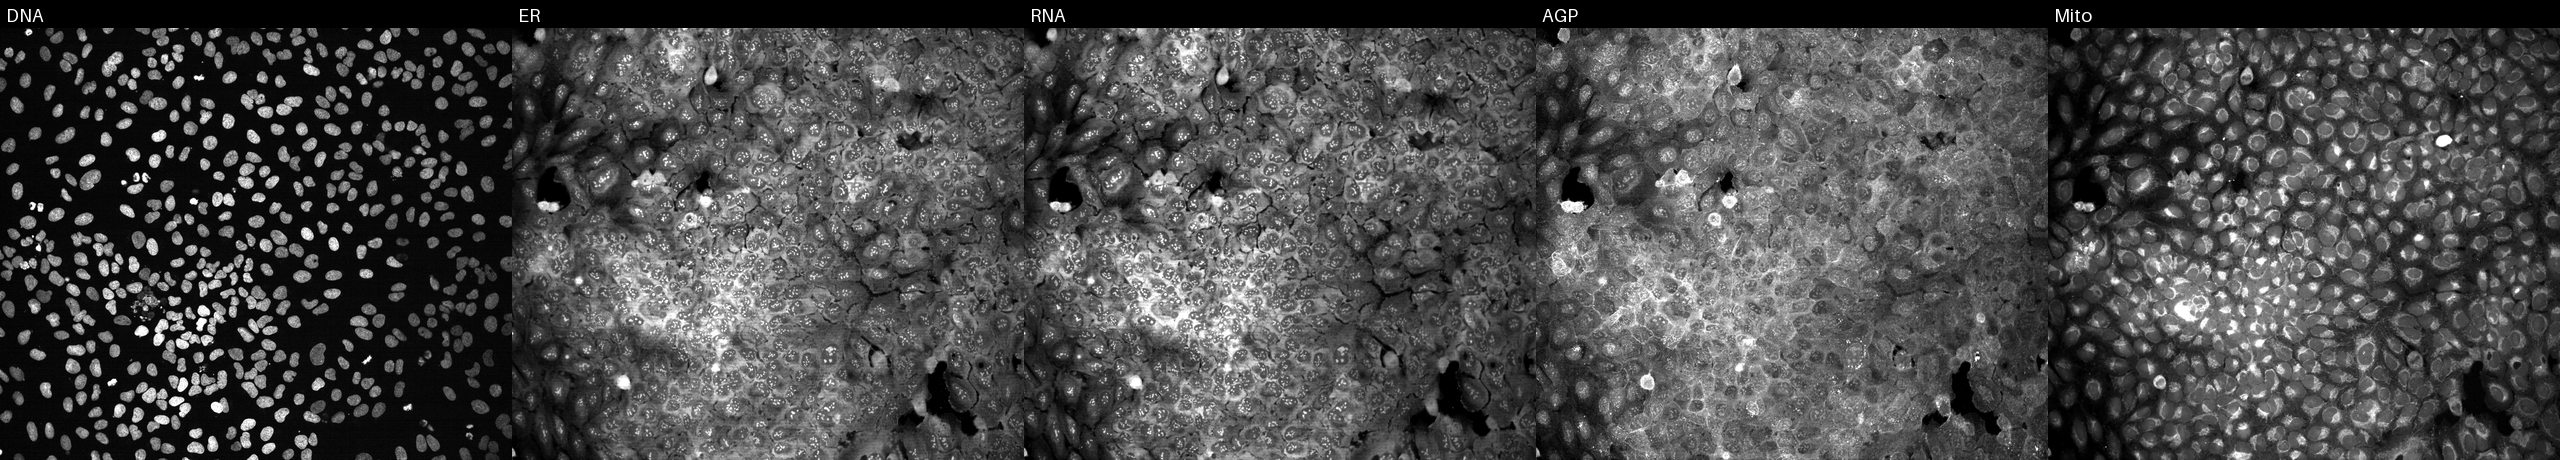
High-content fluorescence microscopy (Cell Painting). Cell line: U2OS. Perturbation: following CRISPR knockout of GOT1. Panels show, left to right, Hoechst 33342, concanavalin A, SYTO 14, phalloidin and WGA, MitoTracker.